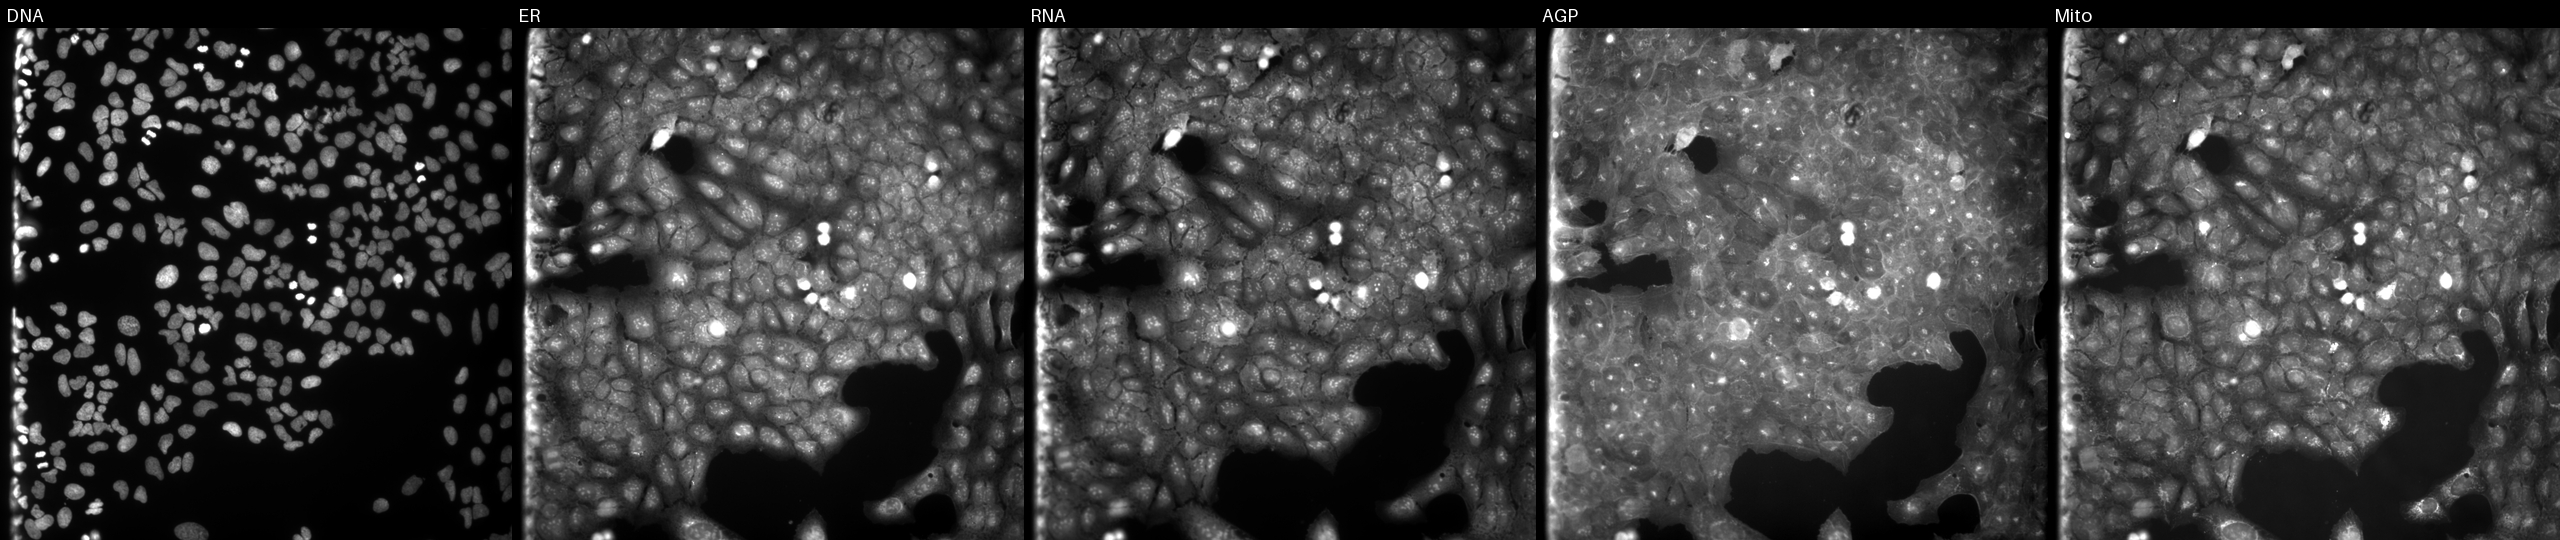
U2OS cells, Cell Painting assay, exposed to a small-molecule compound (InChIKey WXPFZBIBGKUNCW-UHFFFAOYSA-N) [SMILES: Cc1cc(=NS(=O)(=O)c2ccc(NC(=O)c3ccc(C(C)(C)C)cc3)cc2)[nH]o1]. The five panels, left to right, show DNA (nuclei); ER (endoplasmic reticulum); RNA (nucleoli and cytoplasmic RNA); AGP (actin cytoskeleton, Golgi, and plasma membrane); Mito (mitochondria). Each panel is percentile-stretched 16-bit fluorescence.